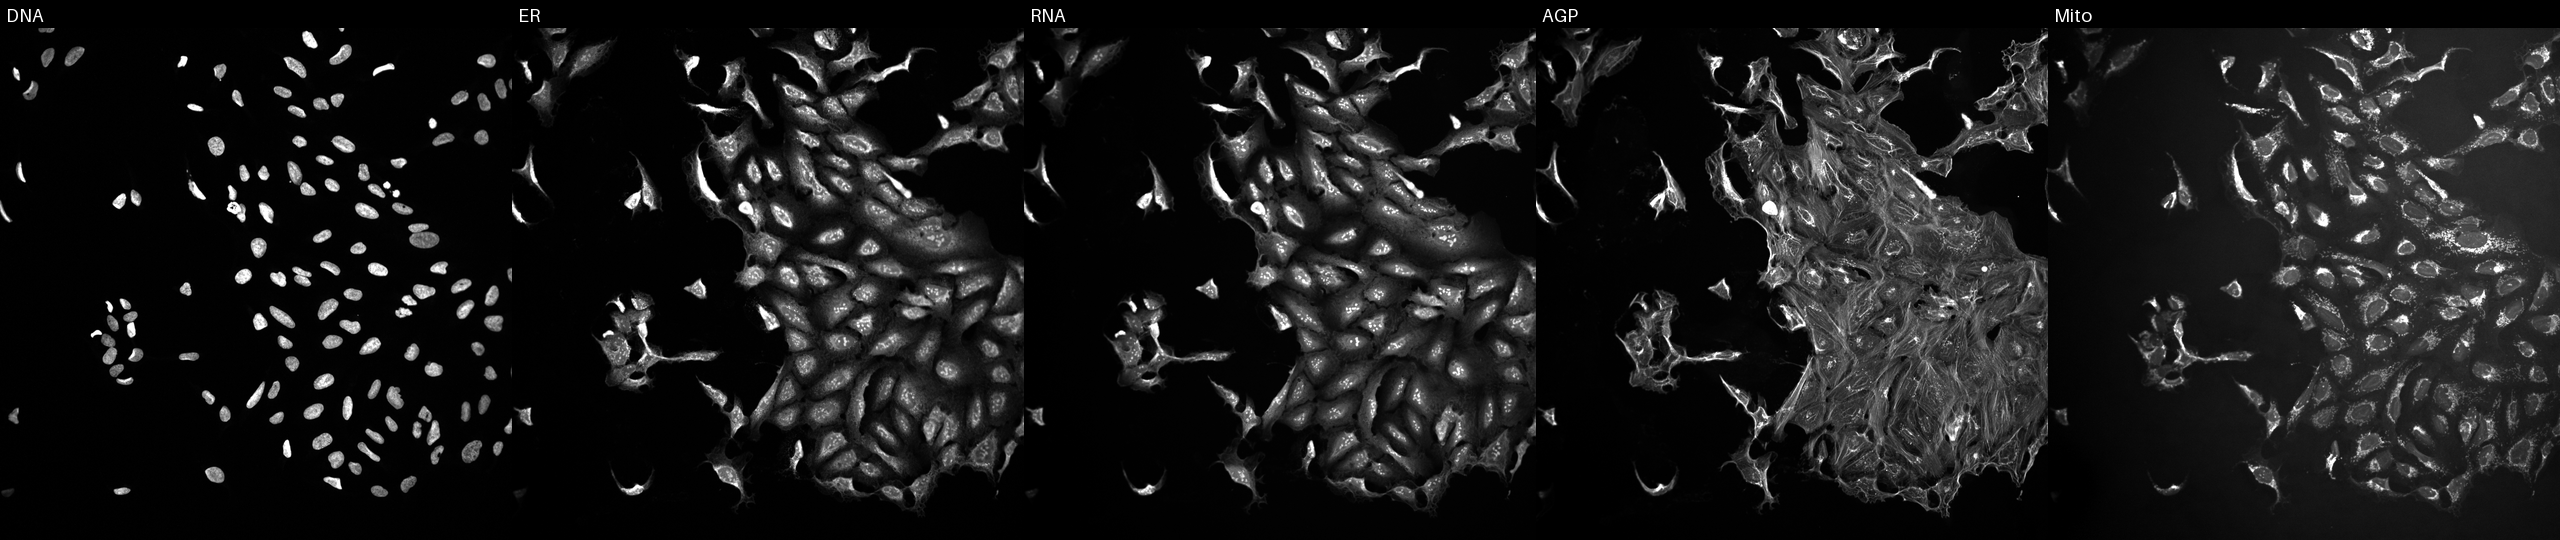
Panels show, left to right, DNA, ER, RNA, AGP, and Mito. U2OS osteosarcoma cells exposed to DMSO alone as a negative control (JUMP id JCP2022_033924). Cell Painting assay, JUMP-CP dataset. Source 10, plate Dest210726-160150, well M21.